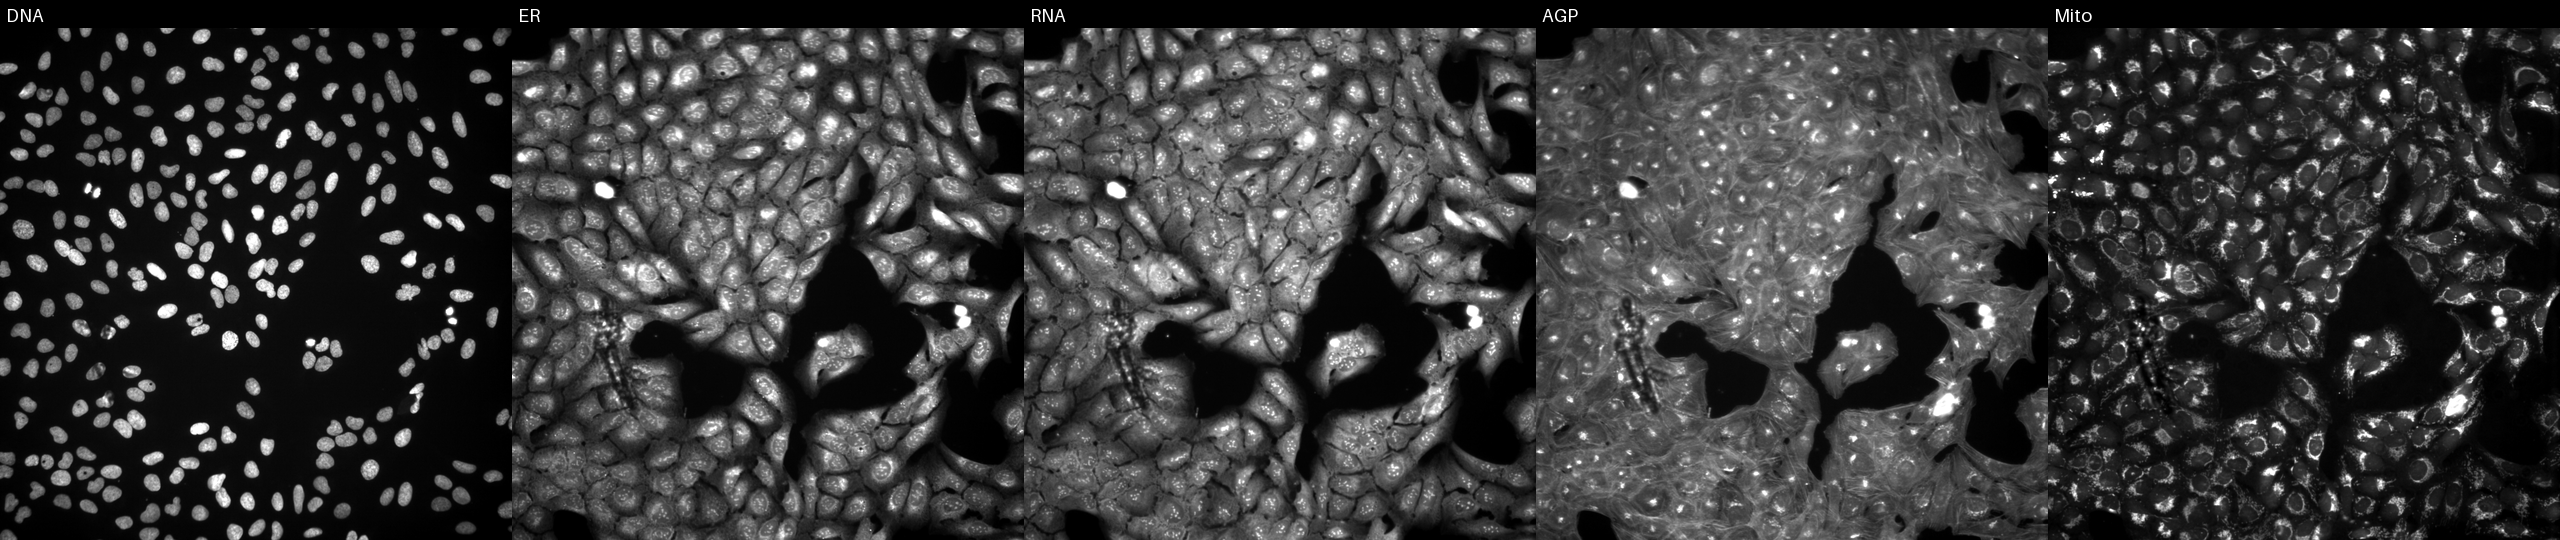
Five-channel Cell Painting image of U2OS cells exposed to DMSO alone as a negative control. From left to right: DNA, ER, RNA, AGP, and Mito. Source 3, plate JCPQC052, well G16.